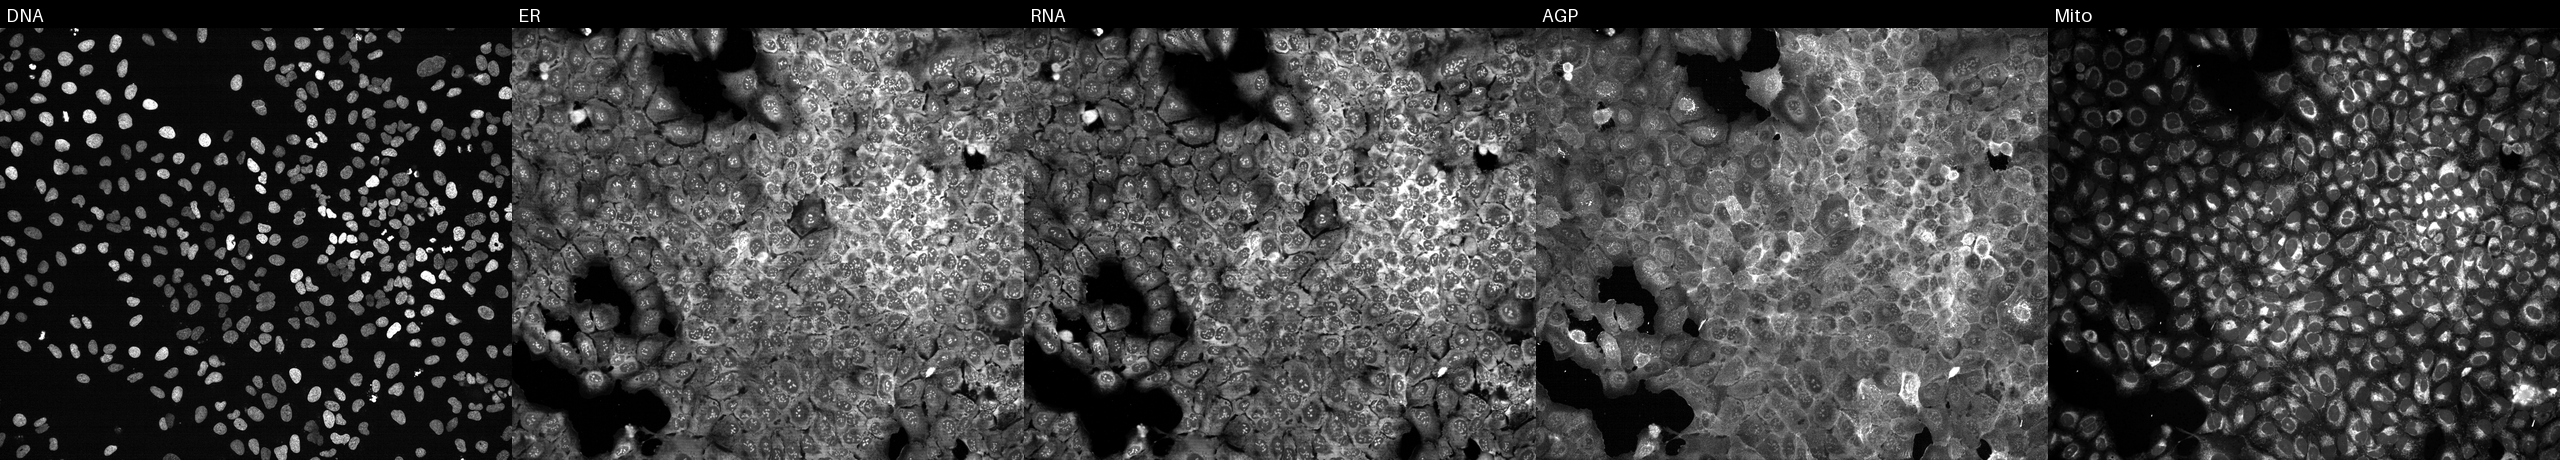
Five-channel Cell Painting image of U2OS cells CRISPR-edited to disrupt DNM1. Panels show, left to right, Hoechst 33342, concanavalin A, SYTO 14, phalloidin and WGA, MitoTracker. Source 13, plate CP-CC9-R2-02, well E08.